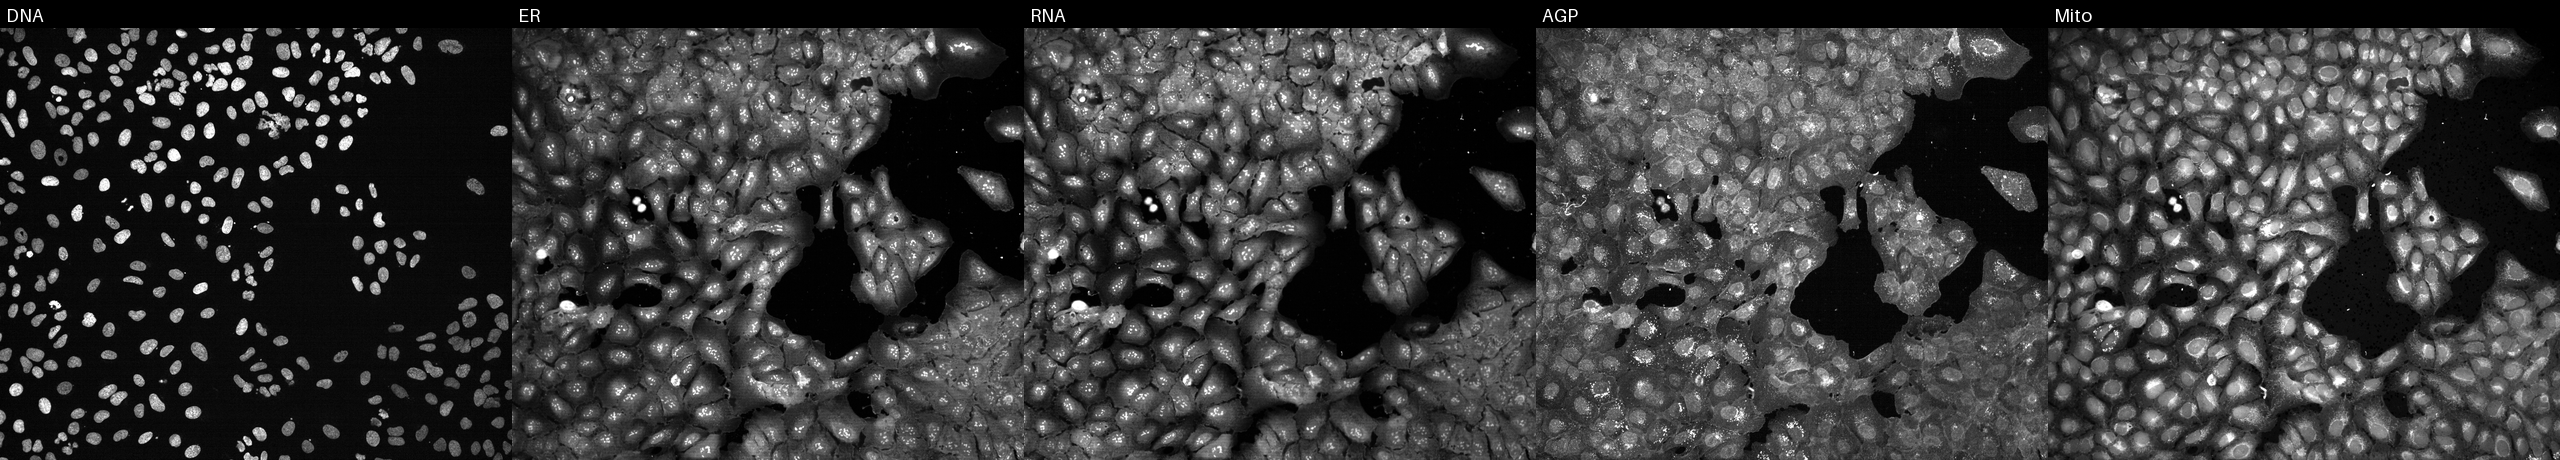
Five-channel Cell Painting image of U2OS cells following CRISPR knockout of NDOR1 (JUMP id JCP2022_804462). Channels (left→right): DNA (nuclei); ER (endoplasmic reticulum); RNA (nucleoli and cytoplasmic RNA); AGP (actin cytoskeleton, Golgi, and plasma membrane); Mito (mitochondria). Source 13, plate CP-CC9-R1-02, well E15.